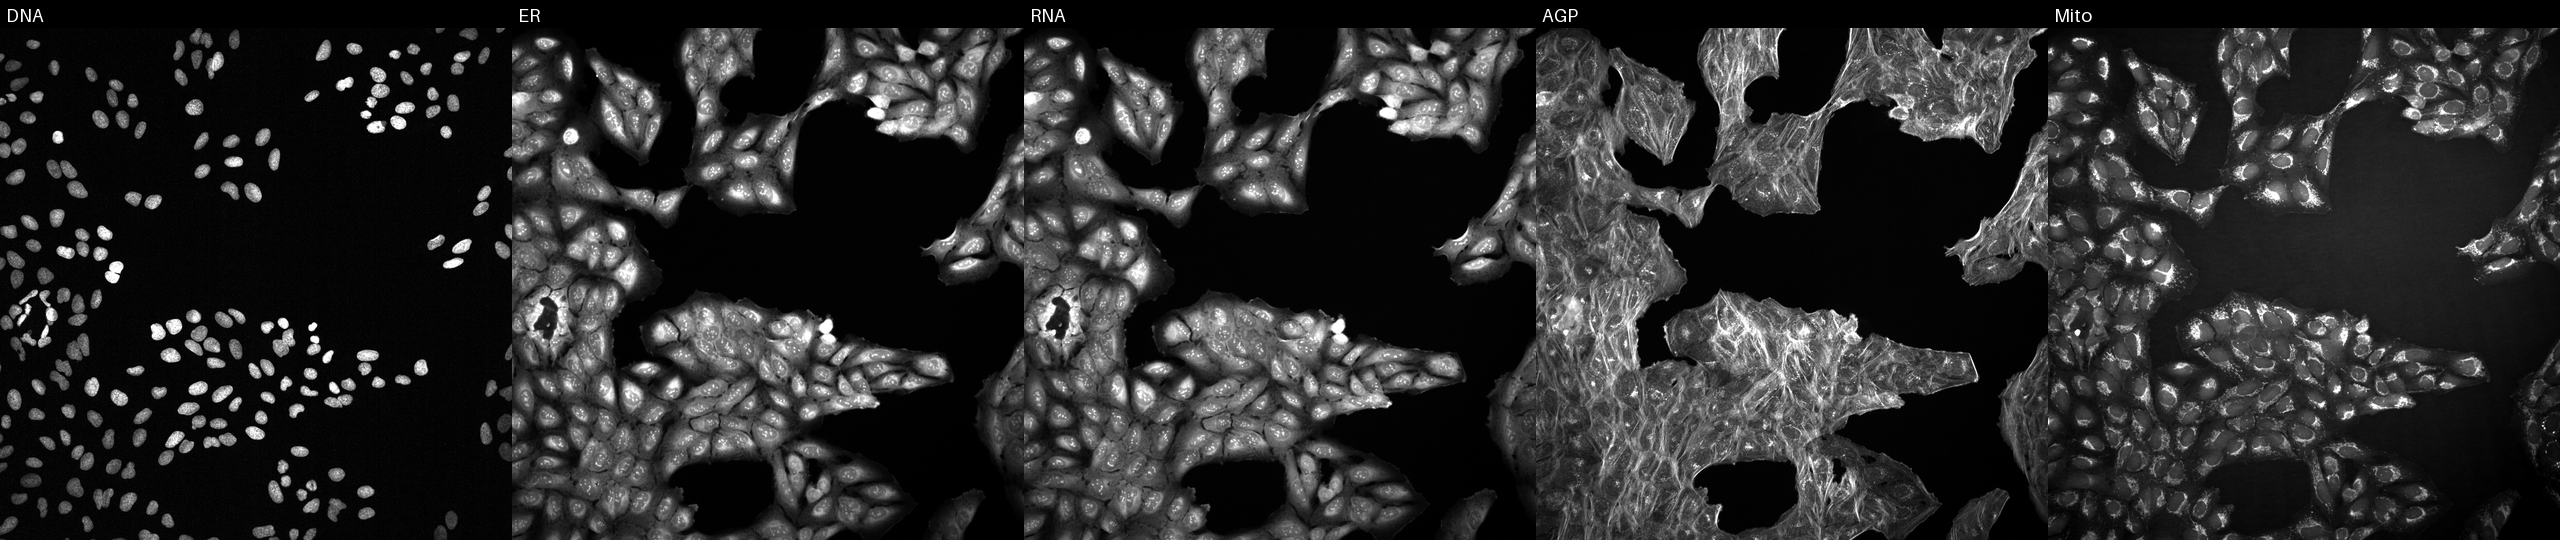
High-content fluorescence microscopy (Cell Painting). Cell line: U2OS. Perturbation: with an unidentified perturbation (not annotated in JUMP metadata). From left to right: DNA, ER, RNA, AGP, and Mito. Source 2, plate 1053601763, well F22.